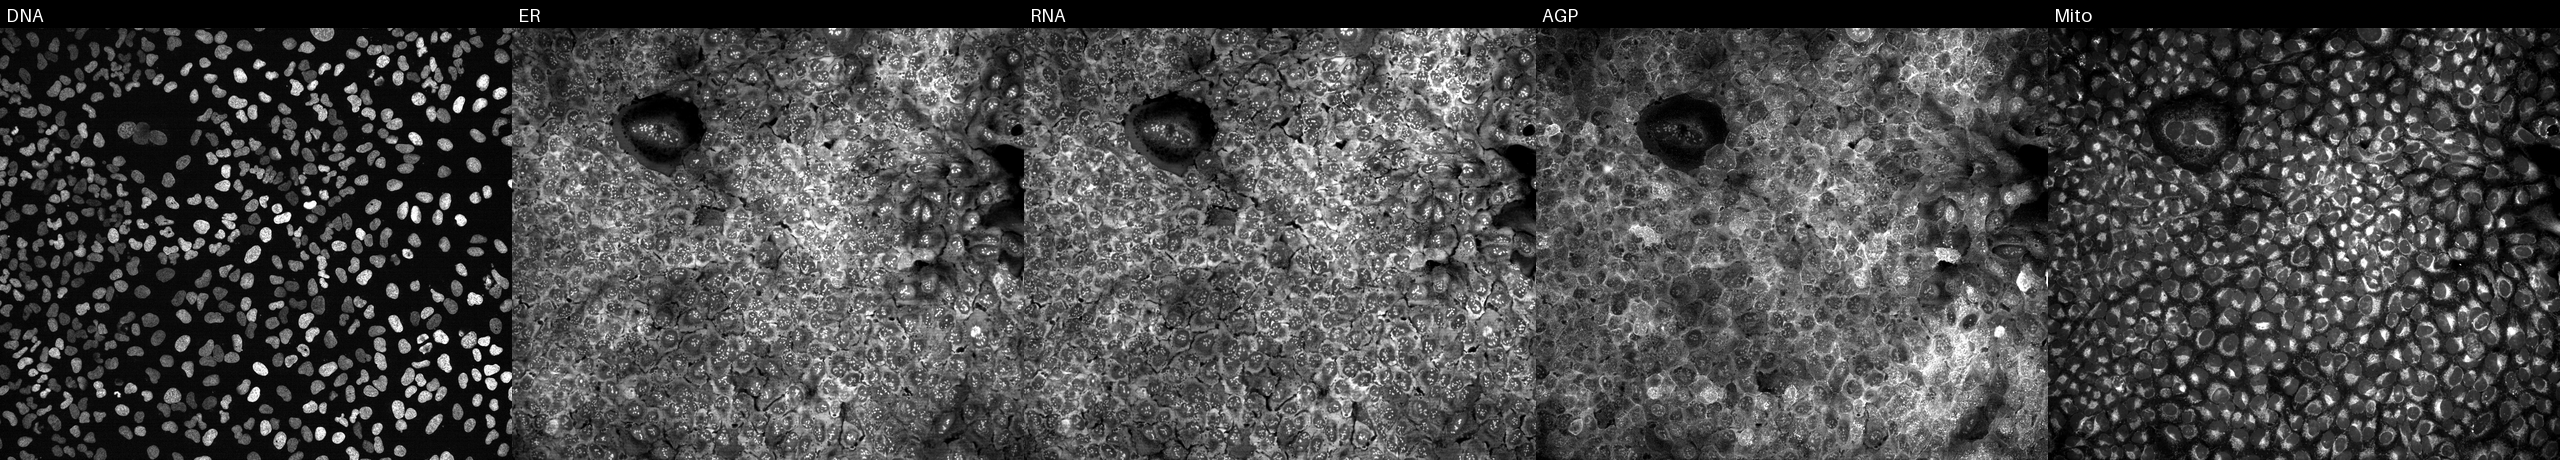
This image strip shows the five Cell Painting channels for a single field of U2OS cells CRISPR-edited to disrupt SLC7A6 (JUMP id JCP2022_806589). The five panels, left to right, show DNA, ER, RNA, AGP, and Mito.